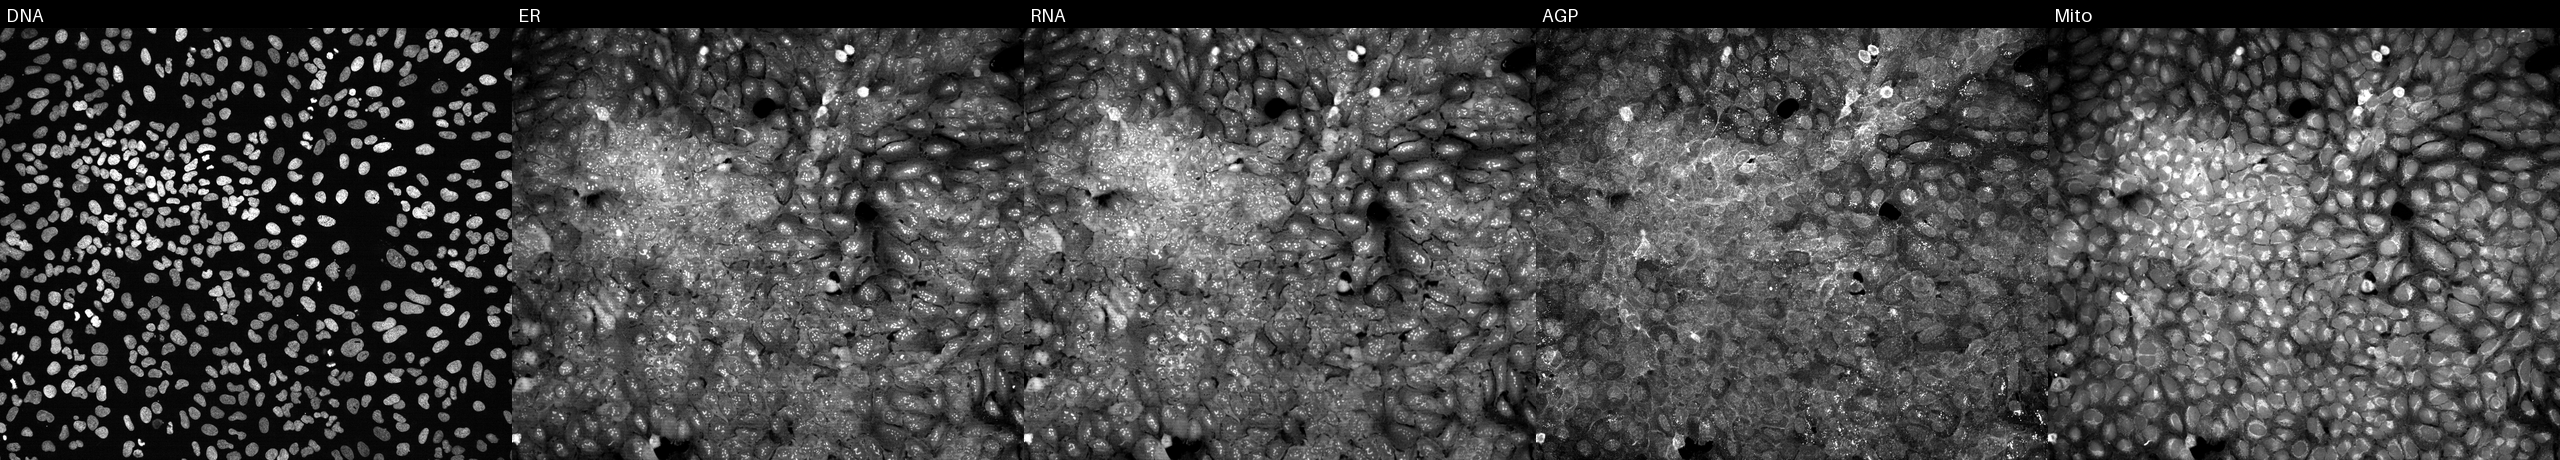
JUMP Cell Painting — CRISPR plate. U2OS cells with KIF5C knocked out by CRISPR (JUMP id JCP2022_803687). Panels show, left to right, DNA, ER, RNA, AGP, and Mito.